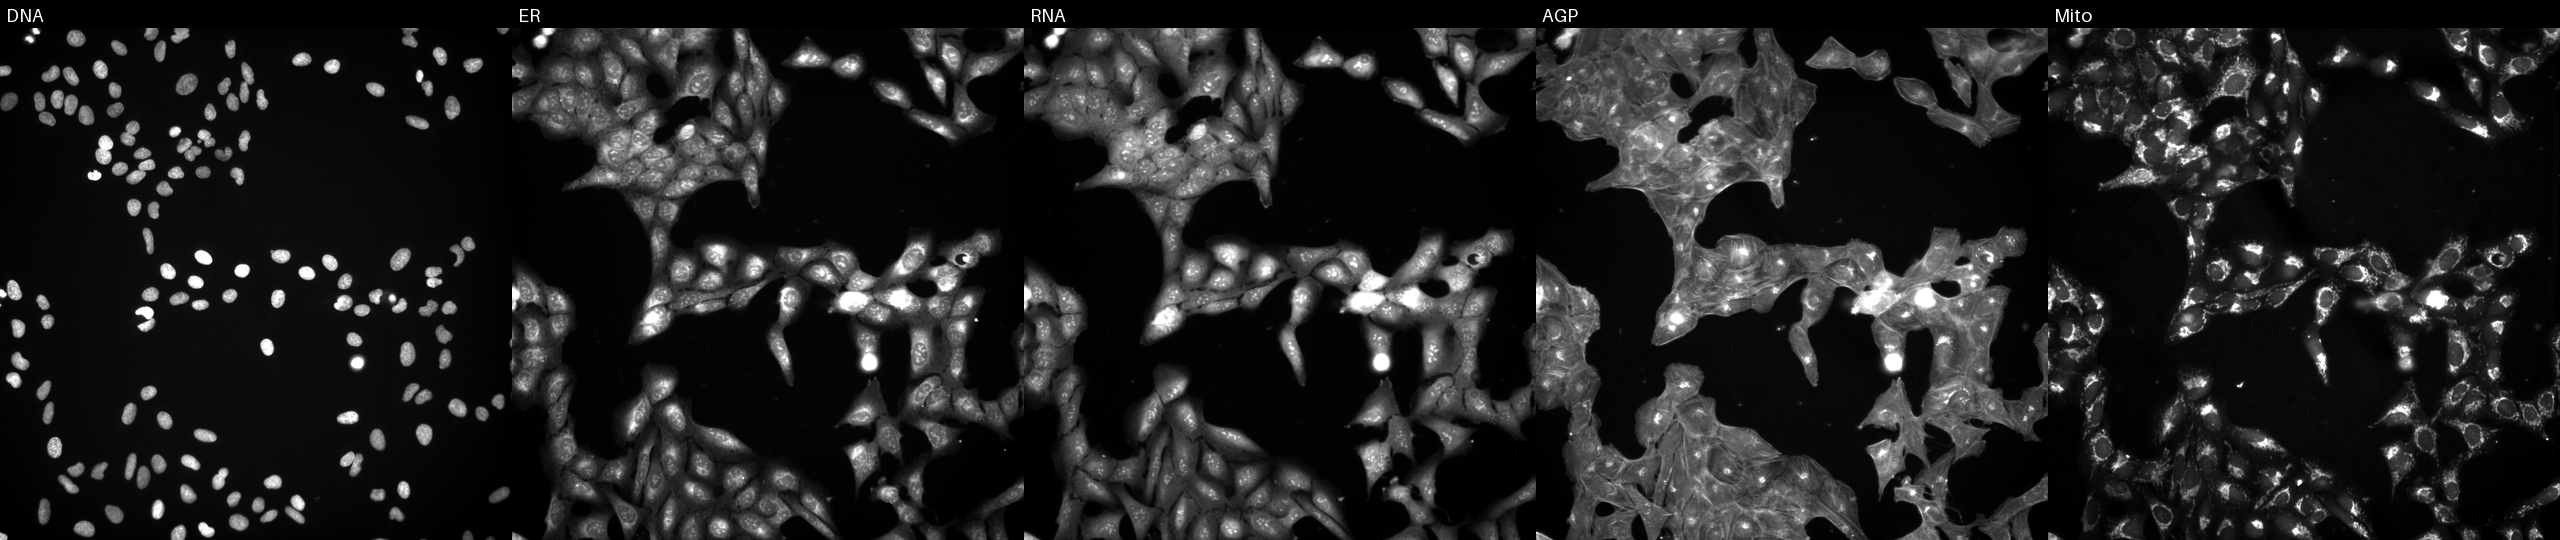
U2OS cells, Cell Painting assay, perturbed with a small-molecule compound (InChIKey SQMWSBKSHWARHU-UHFFFAOYSA-N) [SMILES: OCC1OC(n2cnc3c(=NC4CCCC4)[nH]cnc32)C(O)C1O] (JUMP id JCP2022_084963). From left to right: DNA (nuclei); ER (endoplasmic reticulum); RNA (nucleoli and cytoplasmic RNA); AGP (actin cytoskeleton, Golgi, and plasma membrane); Mito (mitochondria). Each panel is percentile-stretched 16-bit fluorescence.